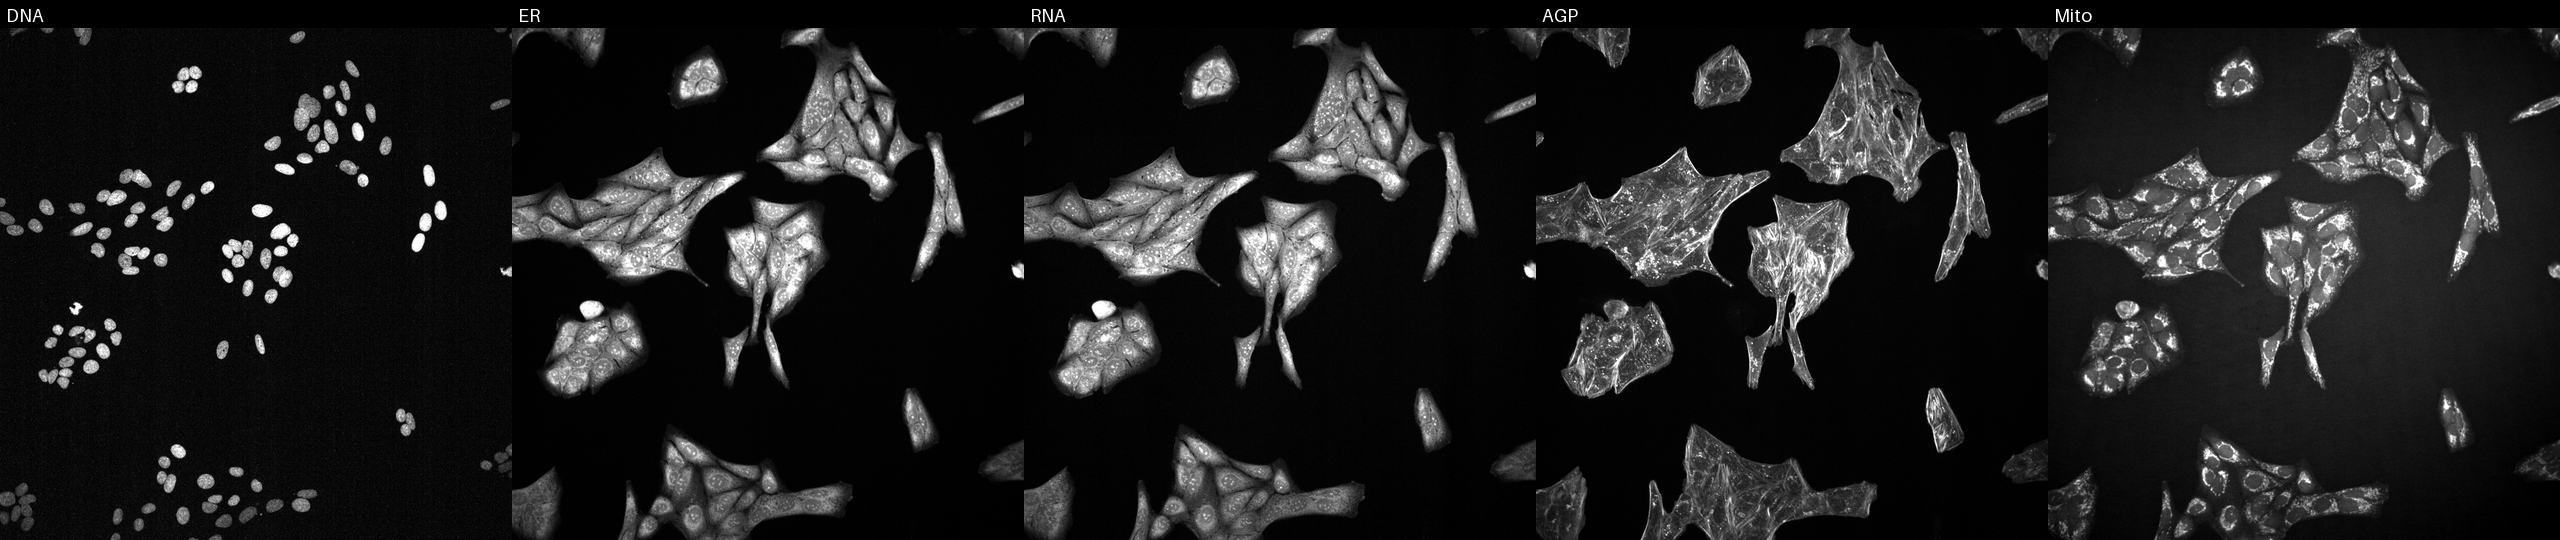
Five-channel Cell Painting image of U2OS cells exposed to a small-molecule compound (InChIKey AECDBHGVIIRMOI-UHFFFAOYSA-N) (JUMP id JCP2022_000794). Channels (left→right): Hoechst 33342, concanavalin A, SYTO 14, phalloidin and WGA, MitoTracker.